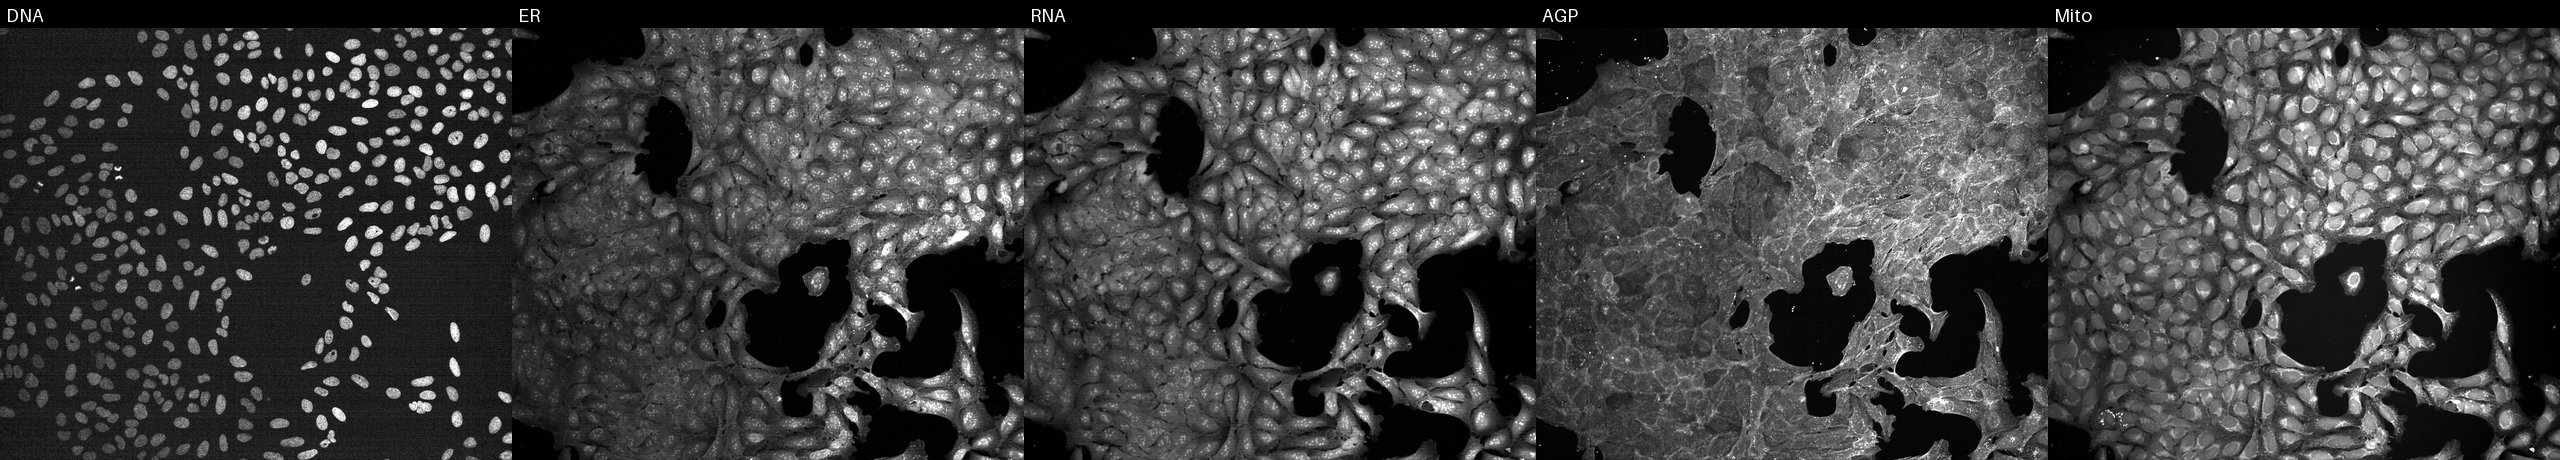
High-content fluorescence microscopy (Cell Painting). Cell line: U2OS. Perturbation: exposed to the positive-control compound dexamethasone (JUMP id JCP2022_025848). Panels show, left to right, DNA, ER, RNA, AGP, and Mito. Source 7, plate CP1-SC1-25, well K02.